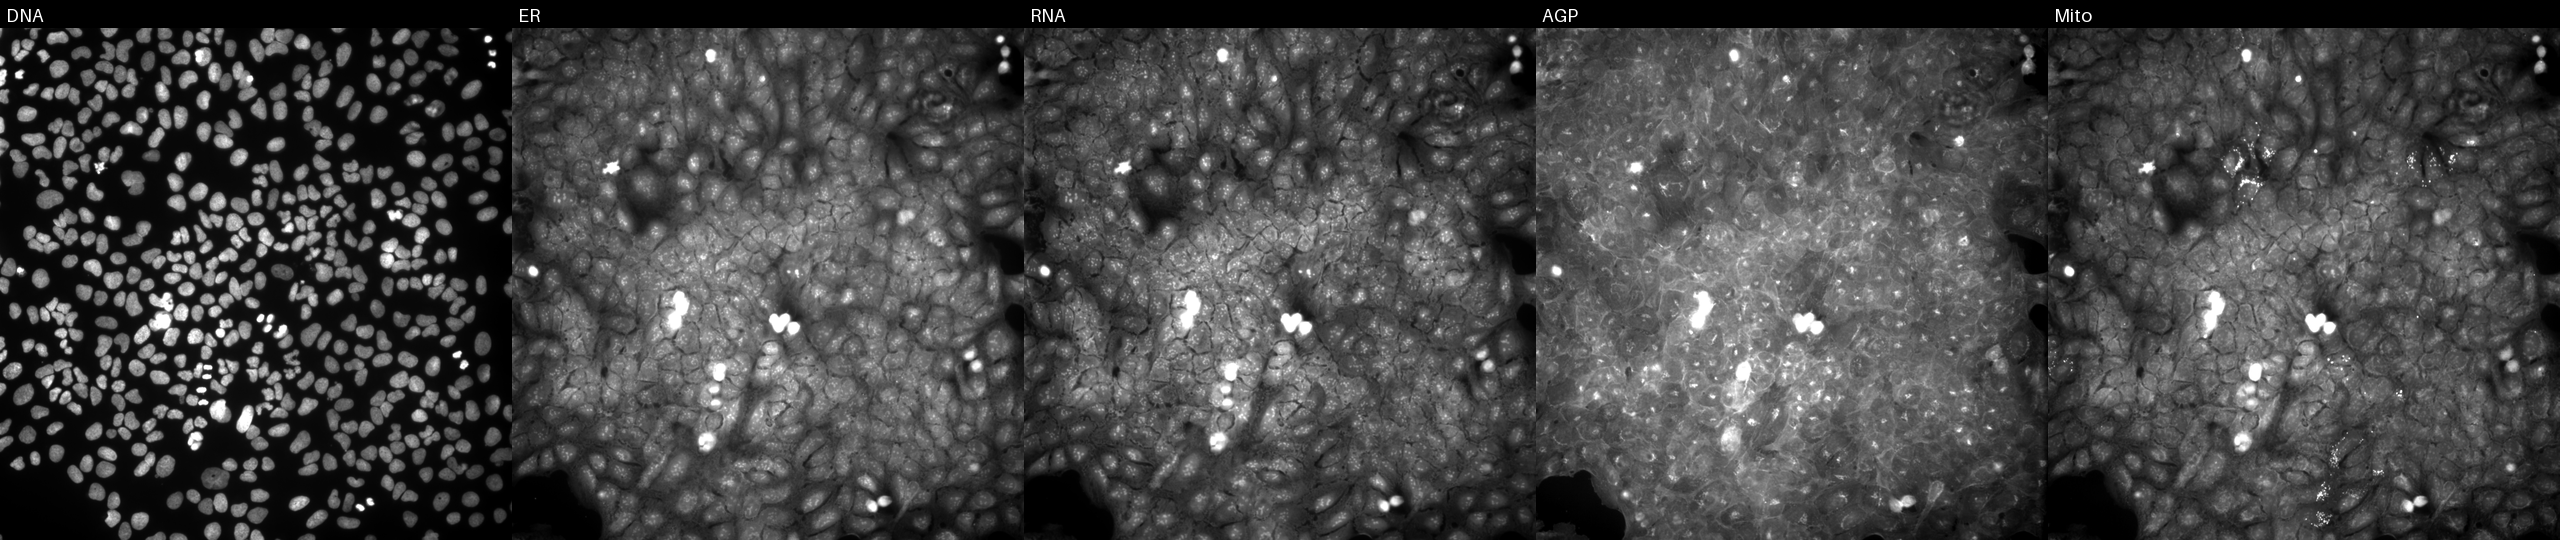
Channels (left→right): DNA, ER, RNA, AGP, and Mito. U2OS osteosarcoma cells treated with a small-molecule compound. Cell Painting assay, JUMP-CP dataset.